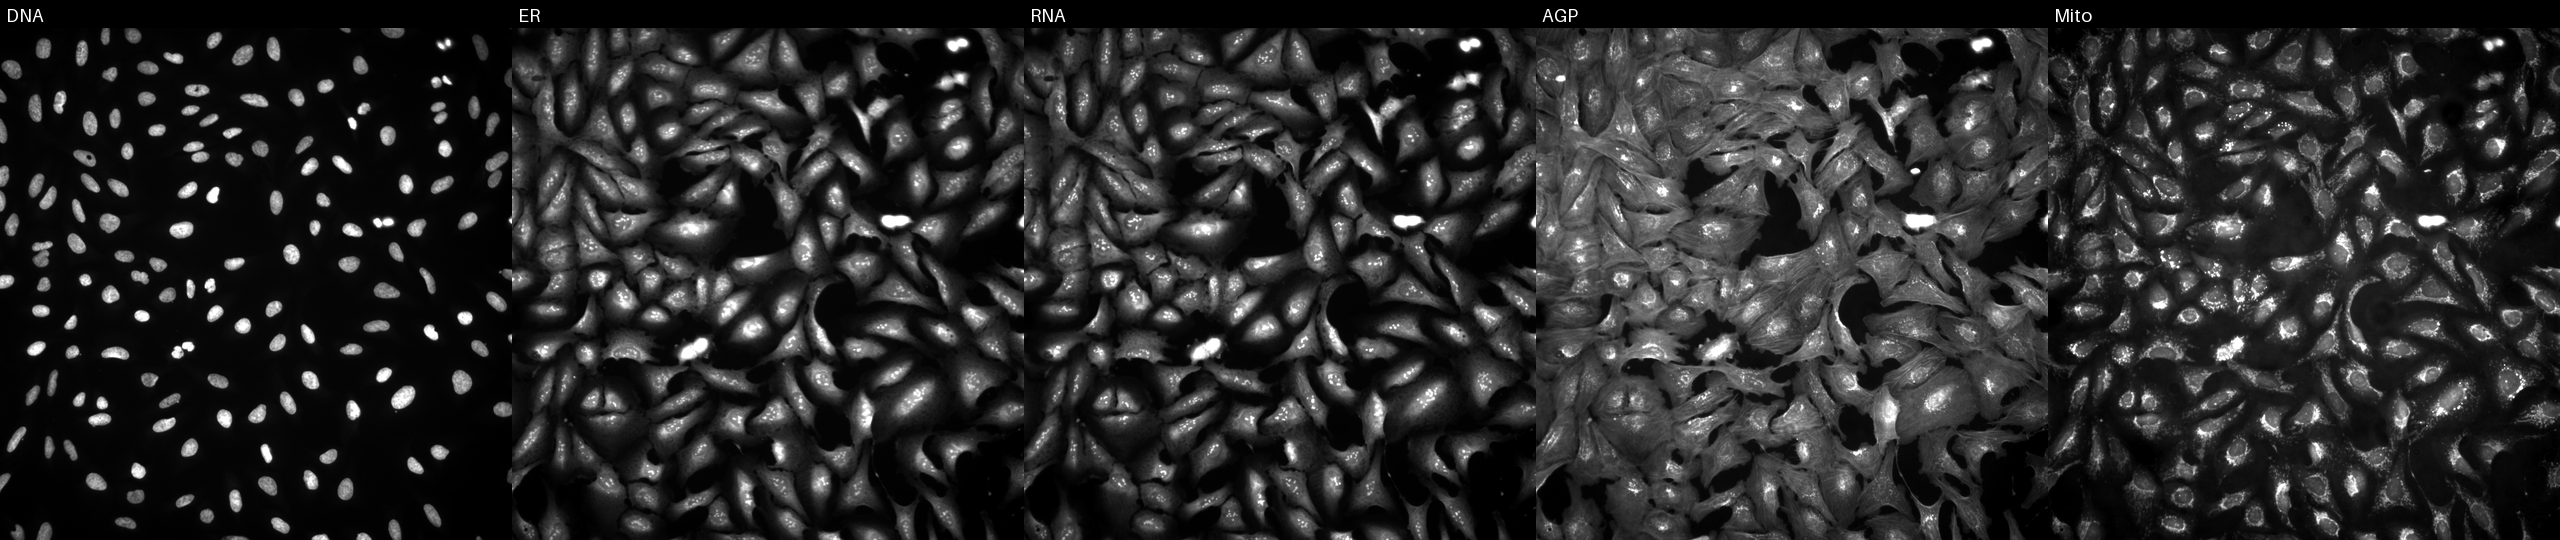
High-content fluorescence microscopy (Cell Painting). Cell line: U2OS. Perturbation: transduced with an ORF construct for XLOC_l2_012081 (JUMP id JCP2022_909704). Panels show, left to right, DNA (nuclei); ER (endoplasmic reticulum); RNA (nucleoli and cytoplasmic RNA); AGP (actin cytoskeleton, Golgi, and plasma membrane); Mito (mitochondria).